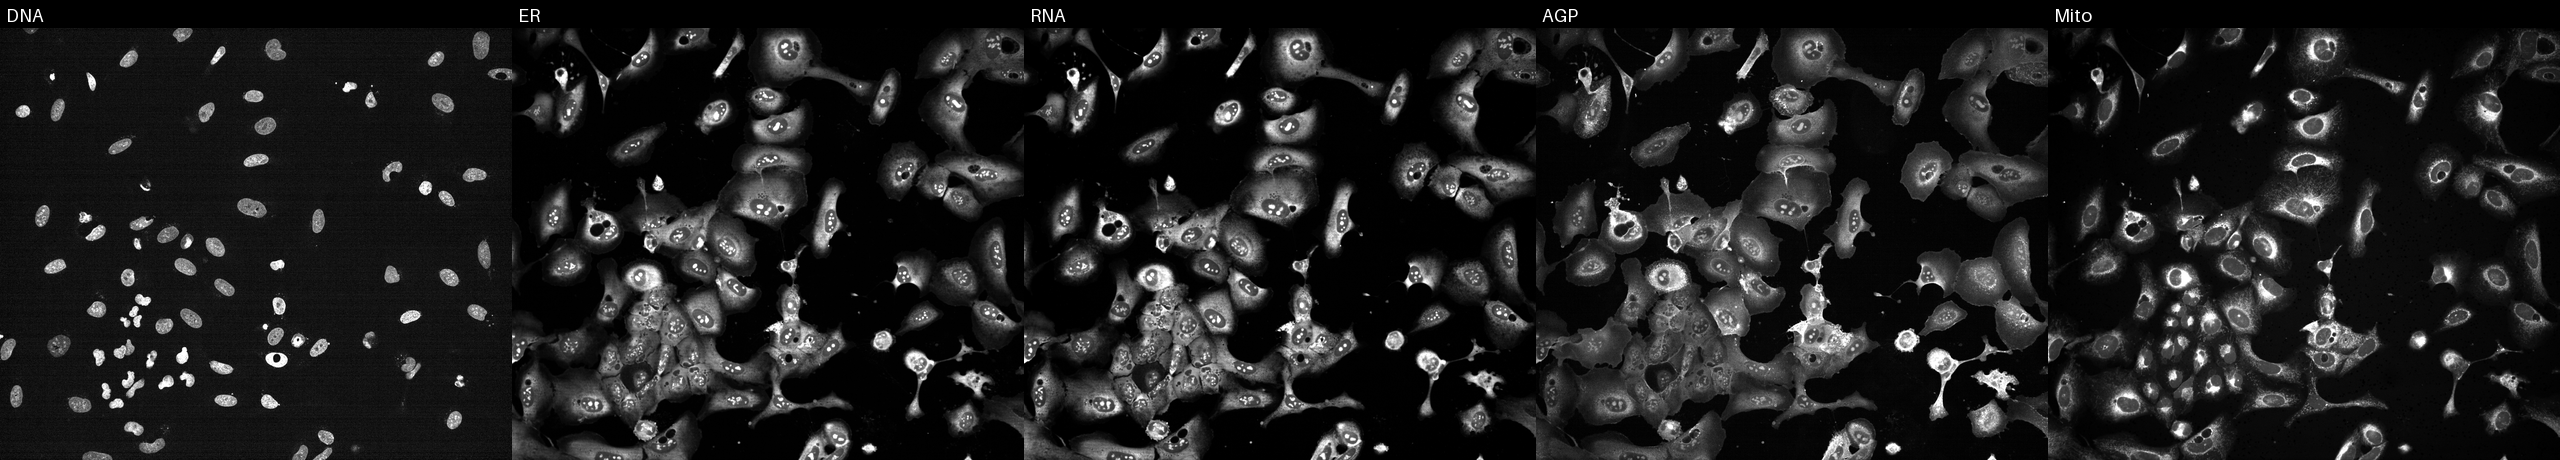
High-content fluorescence microscopy (Cell Painting). Cell line: U2OS. Perturbation: following CRISPR knockout of RRM1 (JUMP id JCP2022_806129). The five panels, left to right, show DNA, ER, RNA, AGP, and Mito. Source 13, plate CP-CC9-R4-03, well B20.